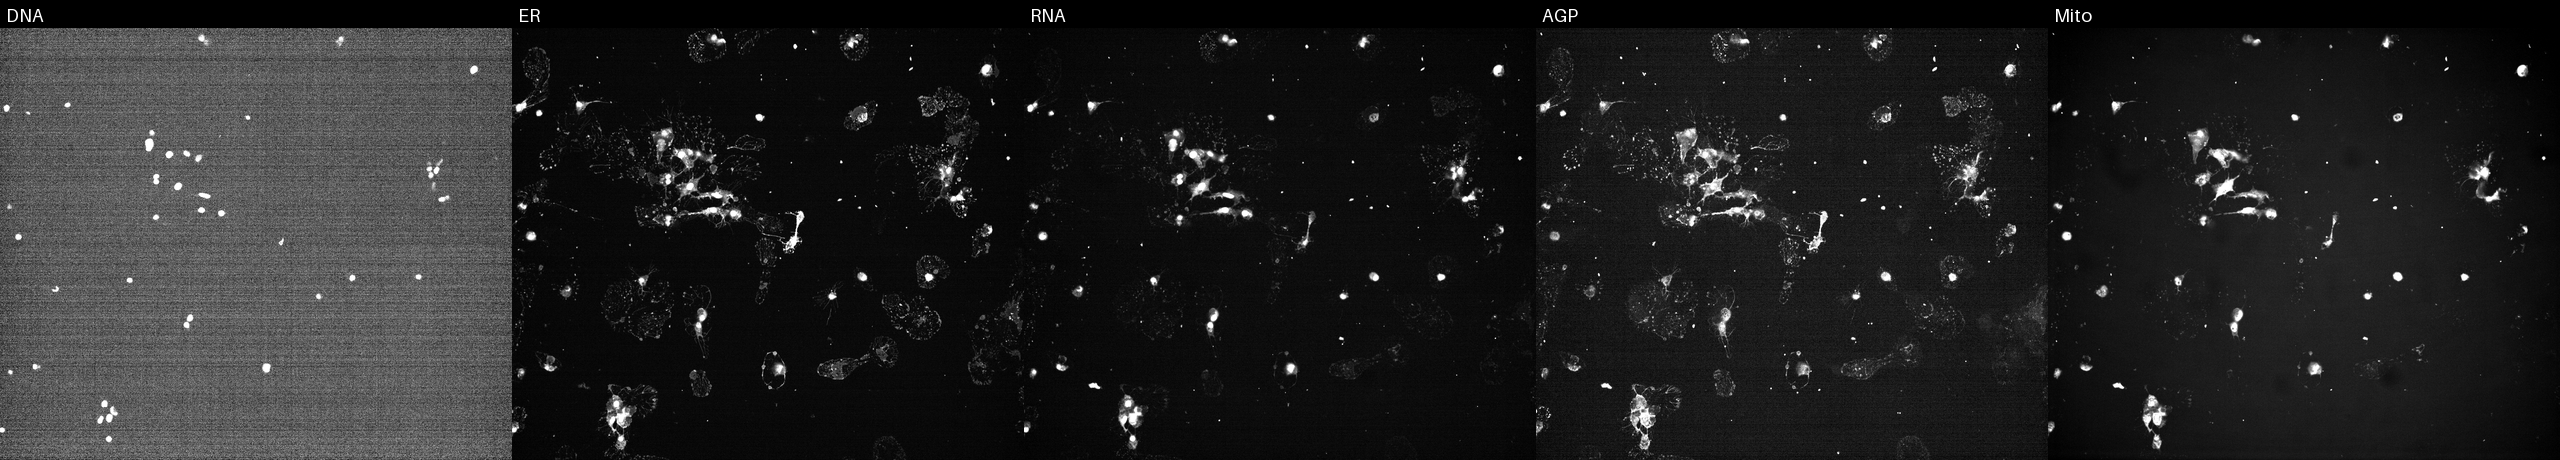
U2OS cells, Cell Painting assay, treated with a small-molecule compound (InChIKey DUKQPWDVIZDABV-UHFFFAOYSA-N) [SMILES: O=C1C(=NCCN2CCOCC2)C(Cl)C(=O)c2cccnc21]. Panels show, left to right, DNA (nuclei); ER (endoplasmic reticulum); RNA (nucleoli and cytoplasmic RNA); AGP (actin cytoskeleton, Golgi, and plasma membrane); Mito (mitochondria). Each panel is percentile-stretched 16-bit fluorescence.